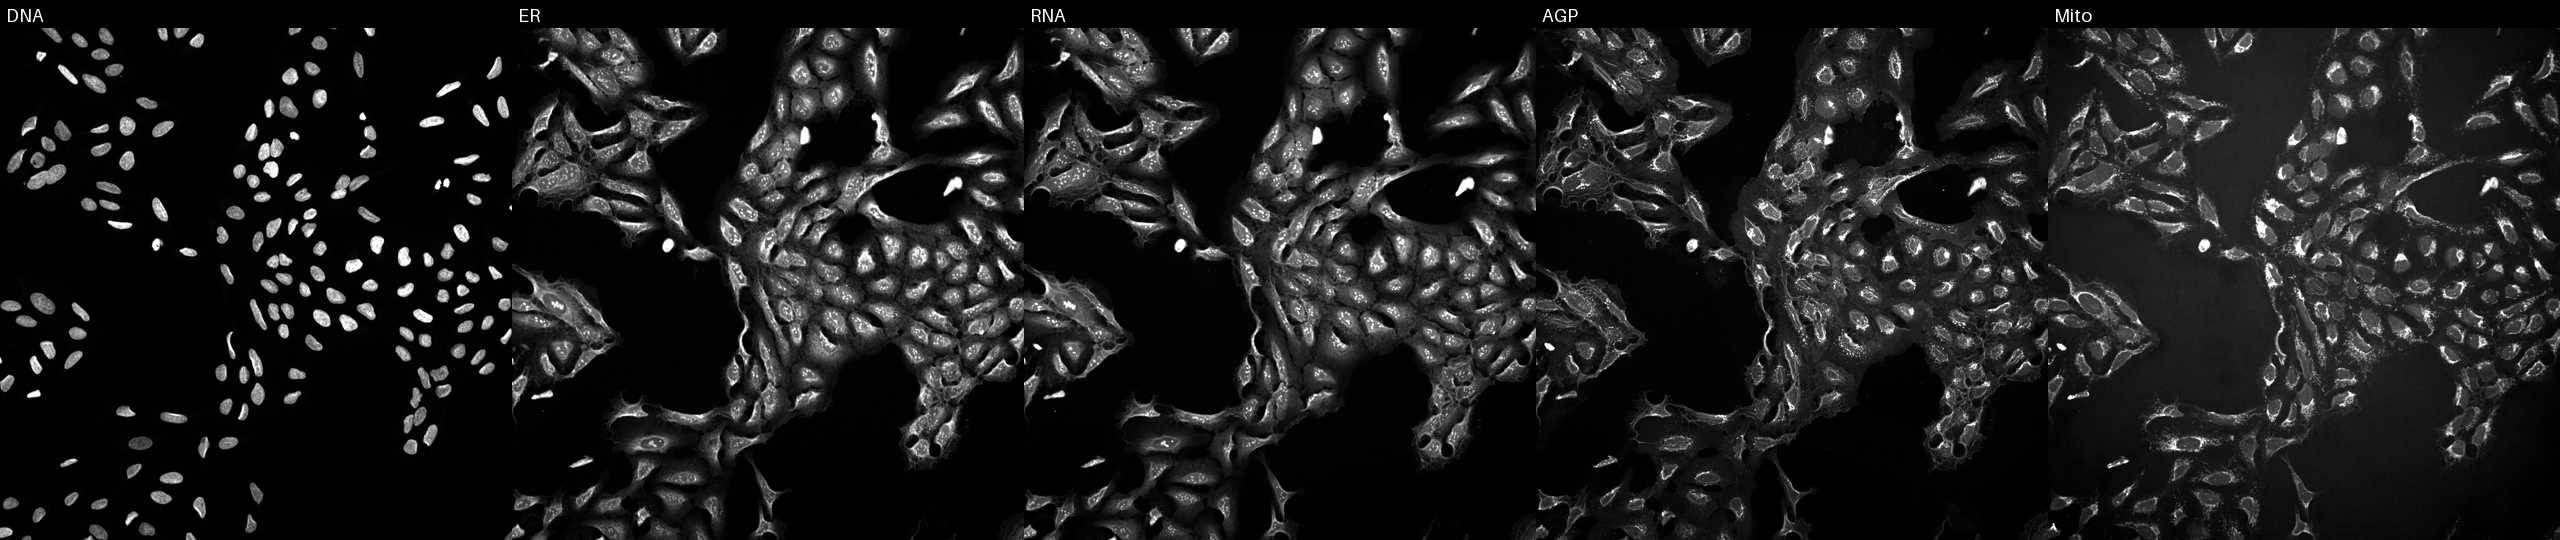
JUMP Cell Painting — TARGET2 plate. U2OS cells perturbed with a small-molecule compound [SMILES: NNC(=O)CSc1nc2scc(-c3ccccc3)c2c(=O)n1-c1ccccc1] (JUMP id JCP2022_099471). Channels (left→right): Hoechst 33342, concanavalin A, SYTO 14, phalloidin and WGA, MitoTracker. Source 10, plate Dest210803-153958, well A17.